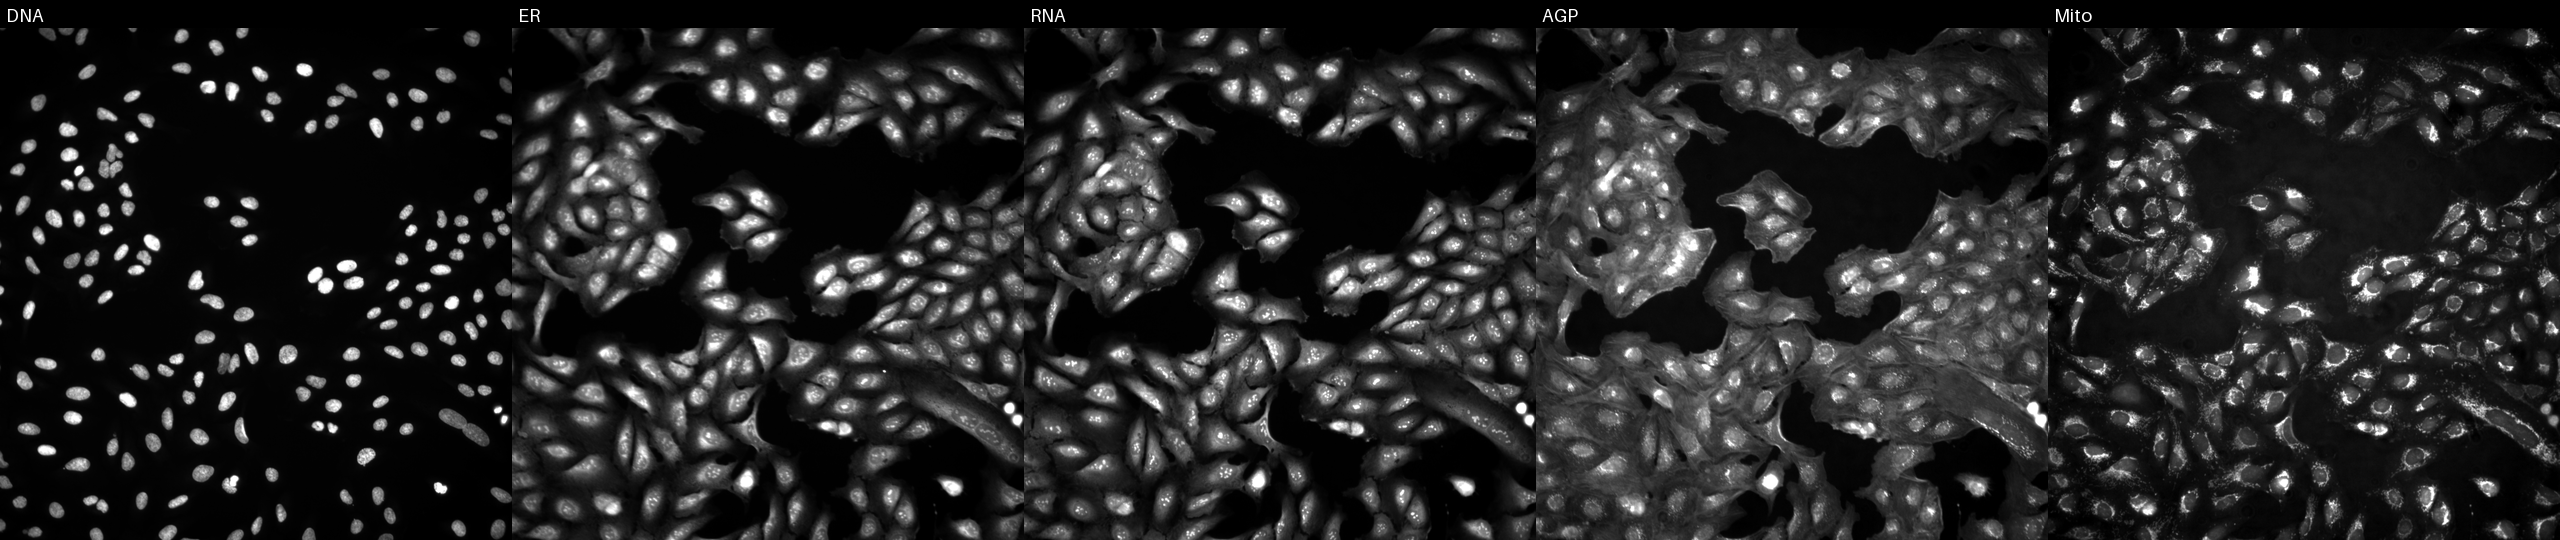
This image strip shows the five Cell Painting channels for a single field of U2OS cells untreated (empty-well control) (JUMP id JCP2022_999999). The five panels, left to right, show DNA, ER, RNA, AGP, and Mito.